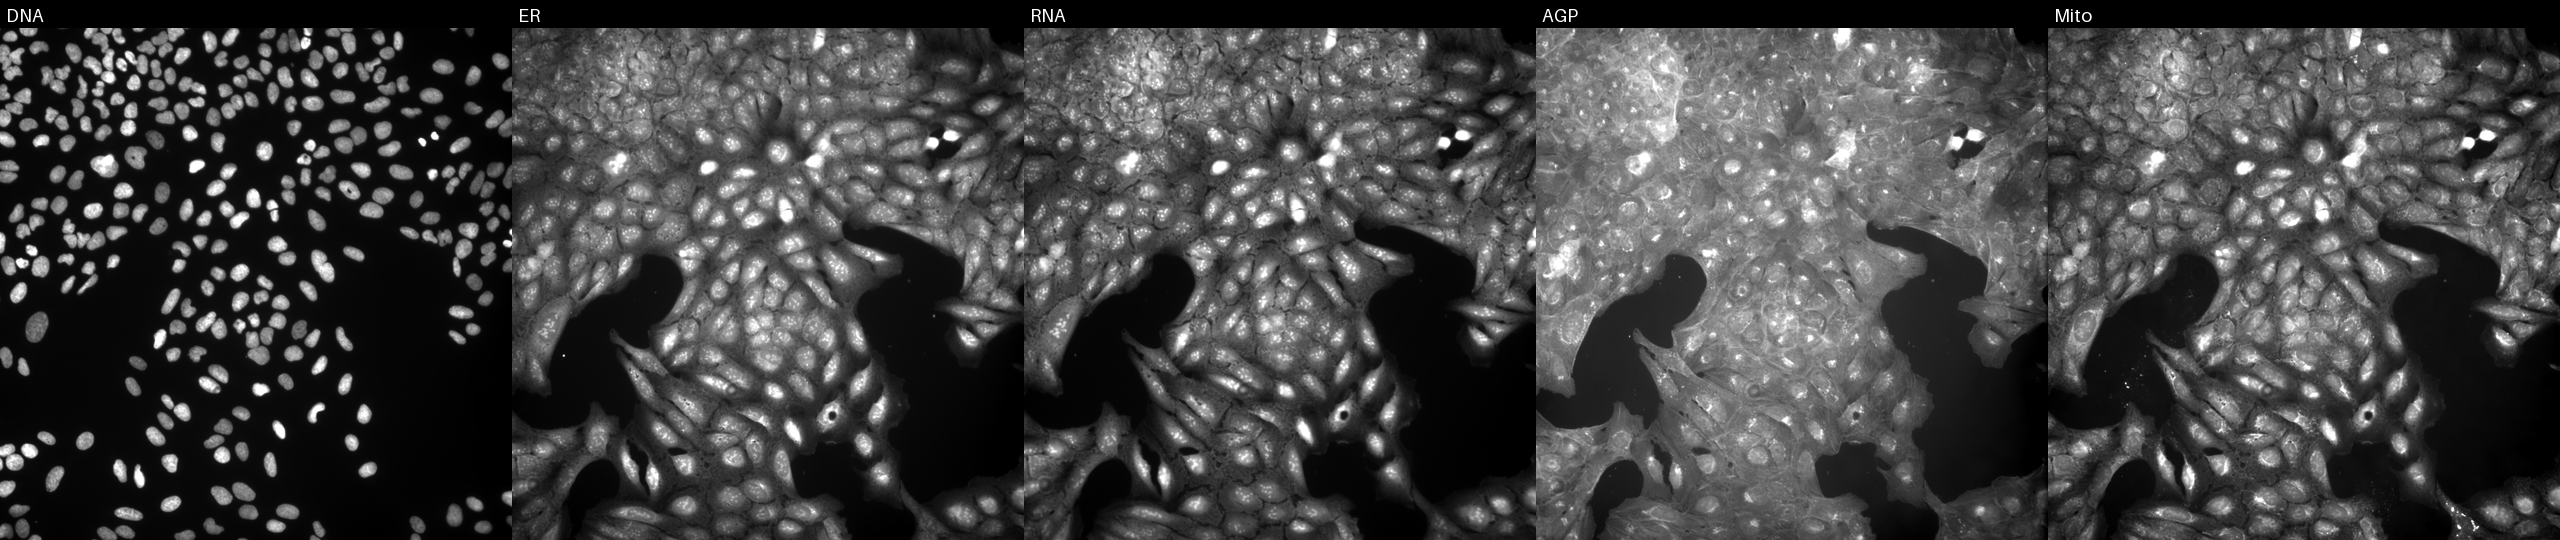
JUMP Cell Painting — COMPOUND plate. U2OS cells exposed to a small-molecule compound (InChIKey GIDUYOLVTNVGNP-UHFFFAOYSA-N) (JUMP id JCP2022_025618). From left to right: Hoechst 33342, concanavalin A, SYTO 14, phalloidin and WGA, MitoTracker. Source 9, plate GR00003381, well O33.